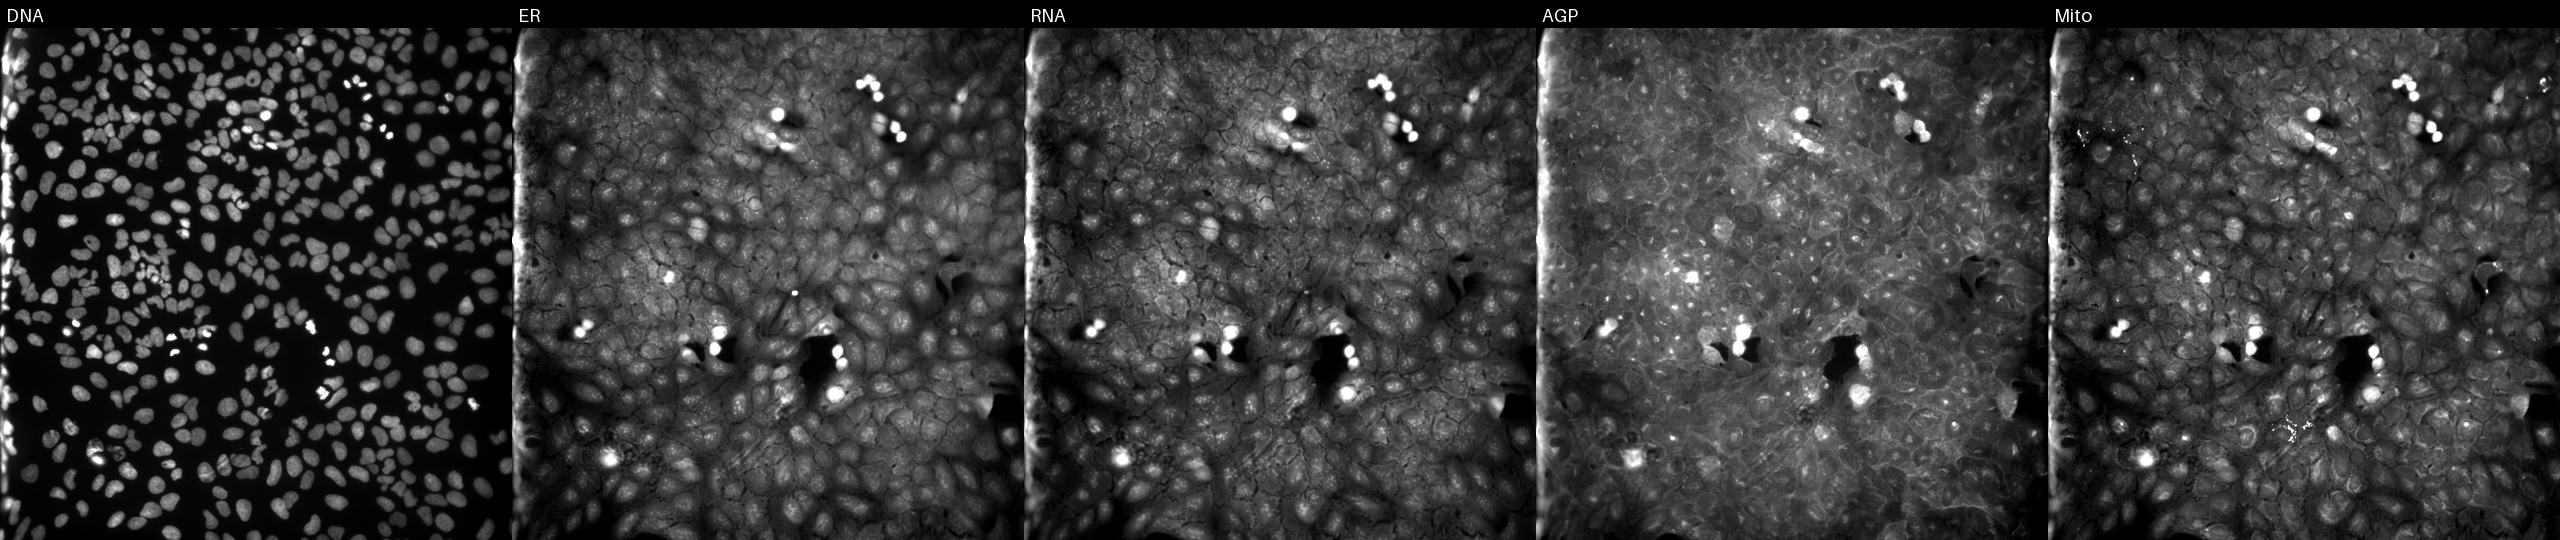
U2OS cells, Cell Painting assay, perturbed with a small-molecule compound (InChIKey AUUUWZZWOMHWKP-UHFFFAOYSA-N). The five panels, left to right, show DNA, ER, RNA, AGP, and Mito. Each panel is percentile-stretched 16-bit fluorescence. Source 9, plate GR00003381, well O06.